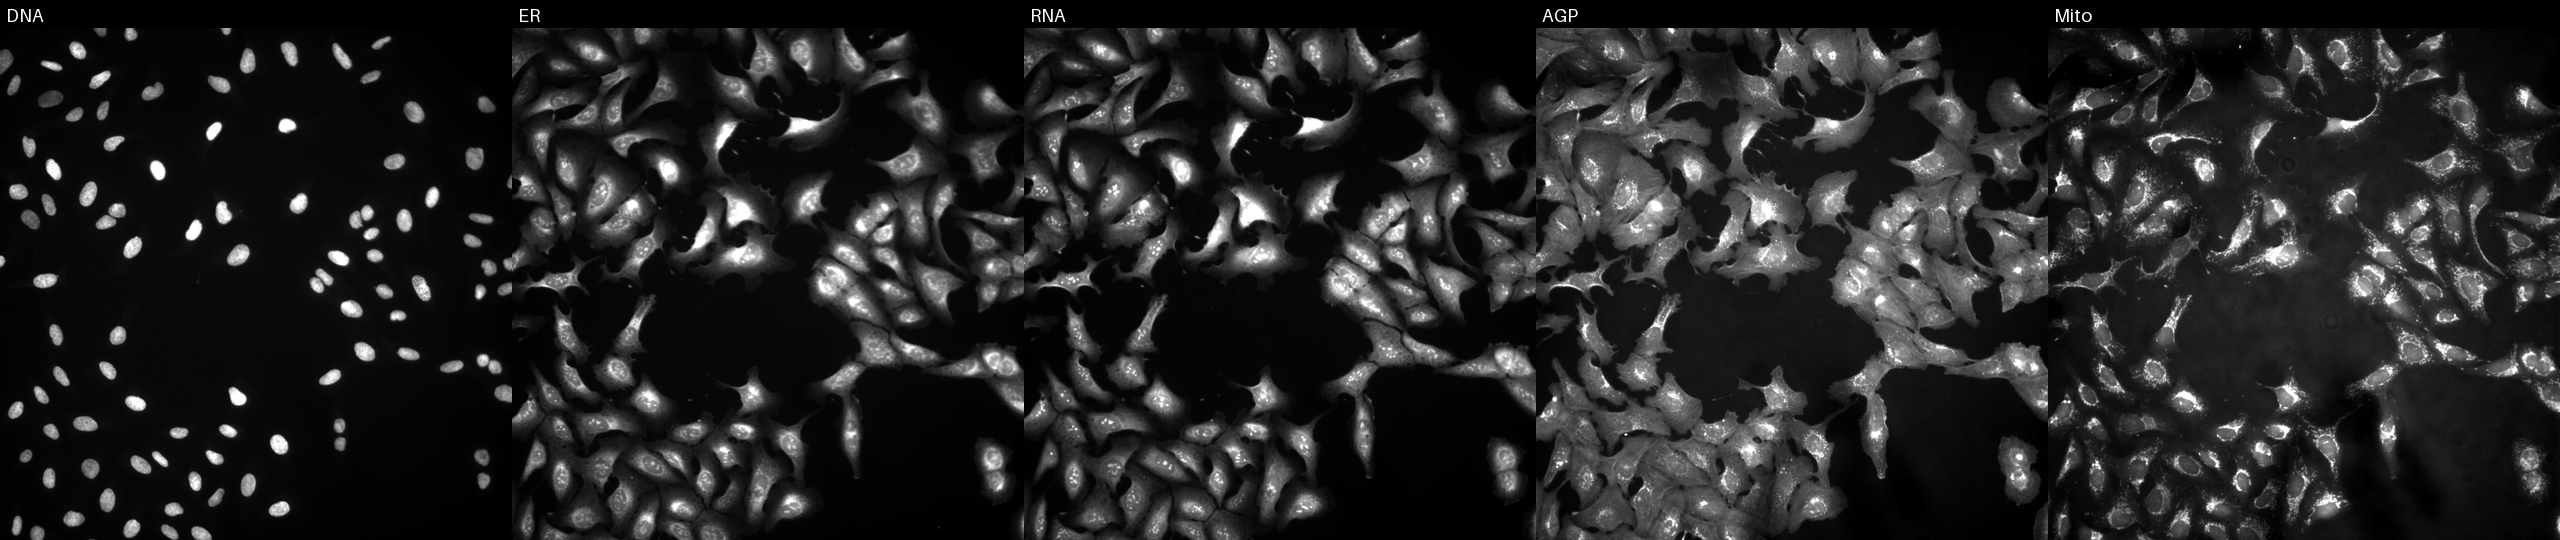
The five panels, left to right, show Hoechst 33342, concanavalin A, SYTO 14, phalloidin and WGA, MitoTracker. U2OS osteosarcoma cells transduced with an ORF construct for GPD1. Cell Painting assay, JUMP-CP dataset. Source 4, plate BR00121543, well B19.